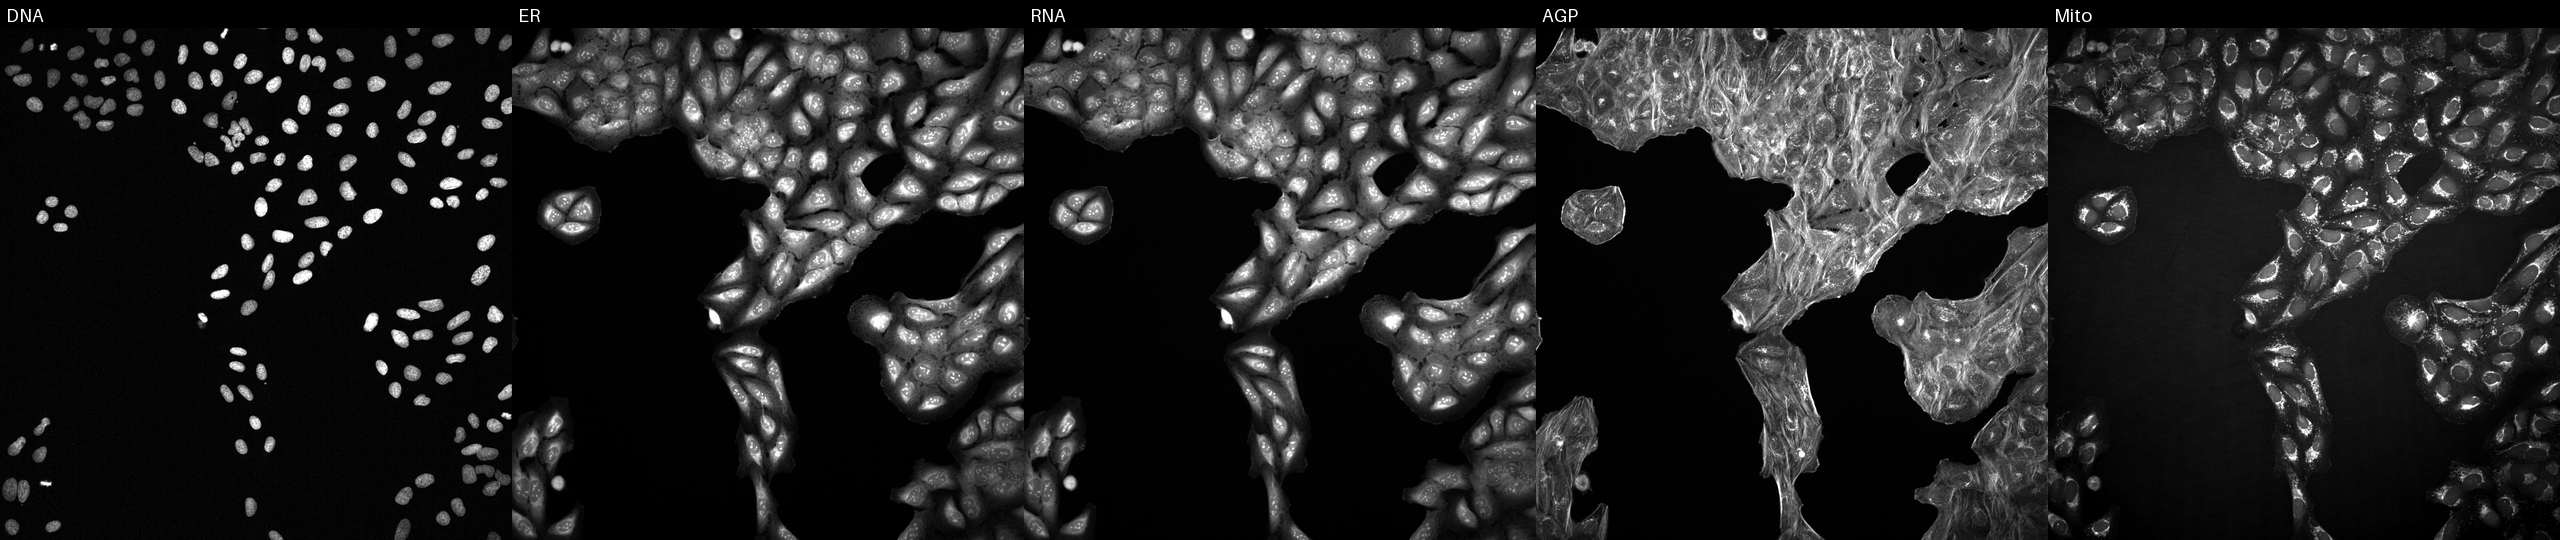
This image strip shows the five Cell Painting channels for a single field of U2OS cells with an unidentified perturbation (not annotated in JUMP metadata). The five panels, left to right, show Hoechst 33342, concanavalin A, SYTO 14, phalloidin and WGA, MitoTracker.